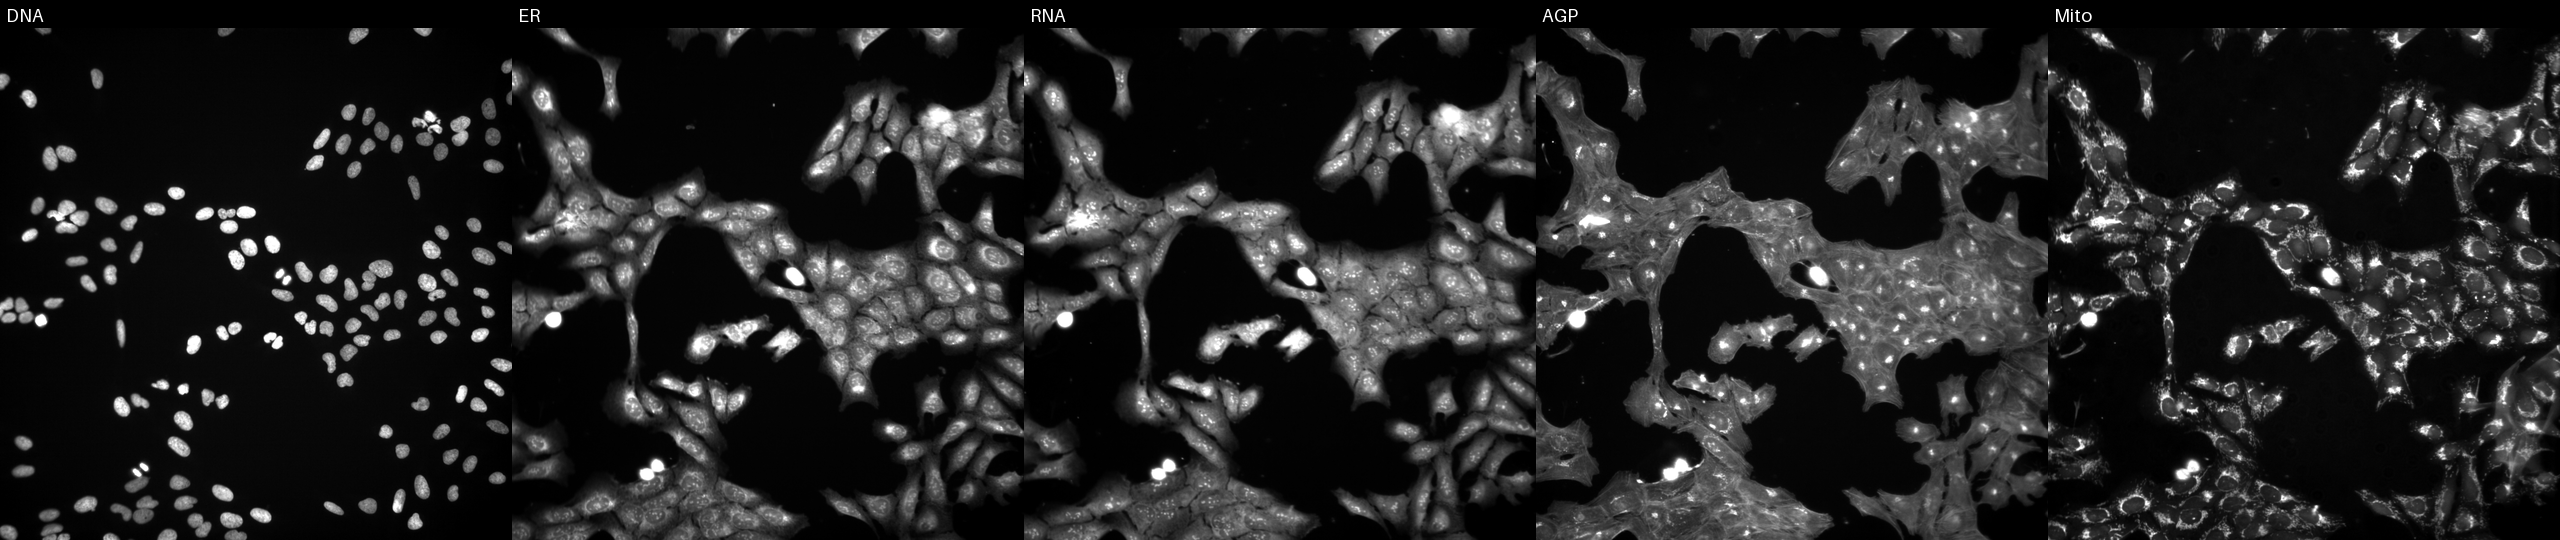
U2OS cells, Cell Painting assay, treated with quinidine (positive-control compound). The five panels, left to right, show DNA, ER, RNA, AGP, and Mito. Each panel is percentile-stretched 16-bit fluorescence.